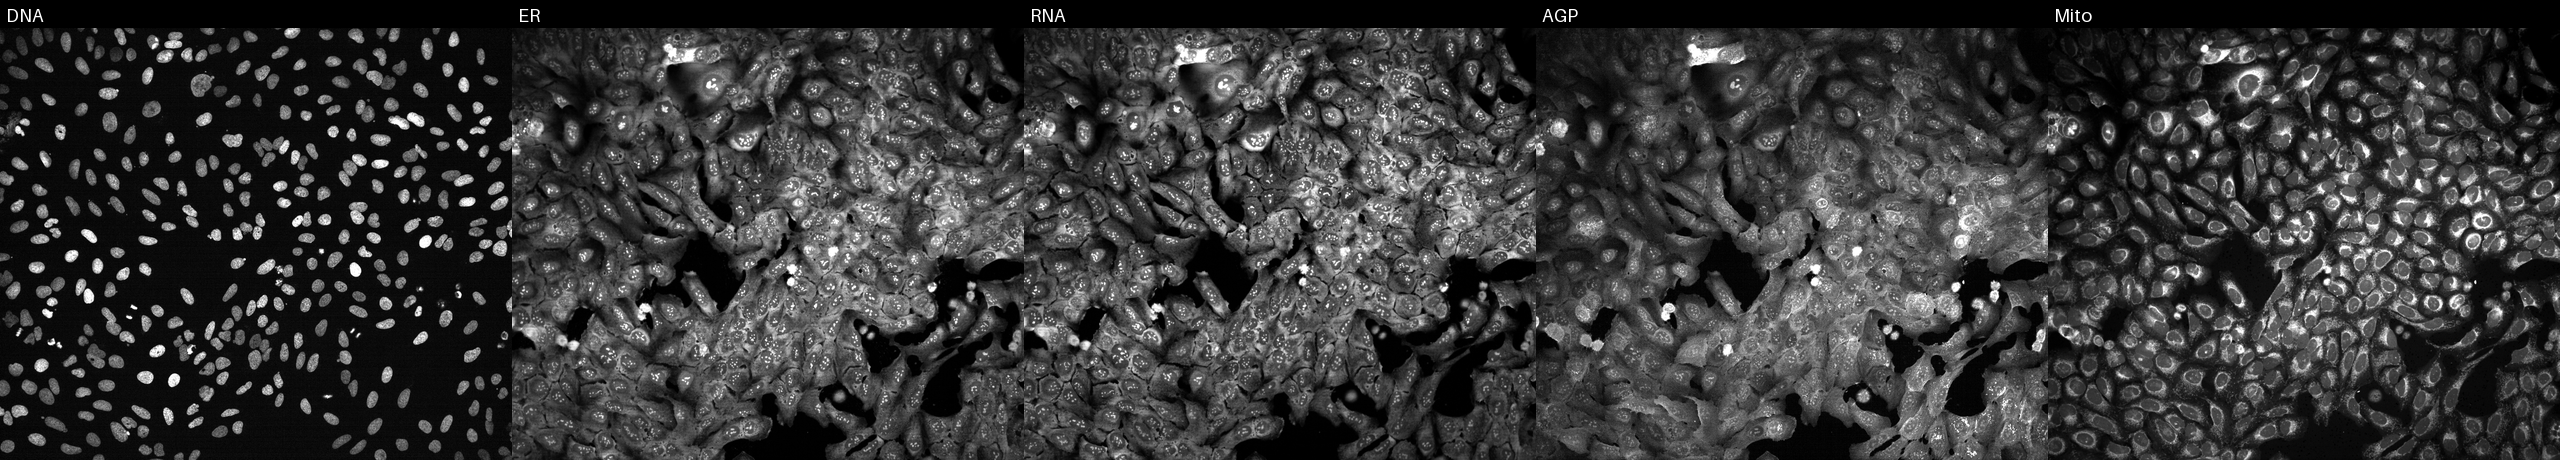
JUMP Cell Painting — CRISPR plate. U2OS cells following CRISPR knockout of EXOSC8. Channels (left→right): DNA (nuclei); ER (endoplasmic reticulum); RNA (nucleoli and cytoplasmic RNA); AGP (actin cytoskeleton, Golgi, and plasma membrane); Mito (mitochondria). Source 13, plate CP-CC9-R4-03, well O17.